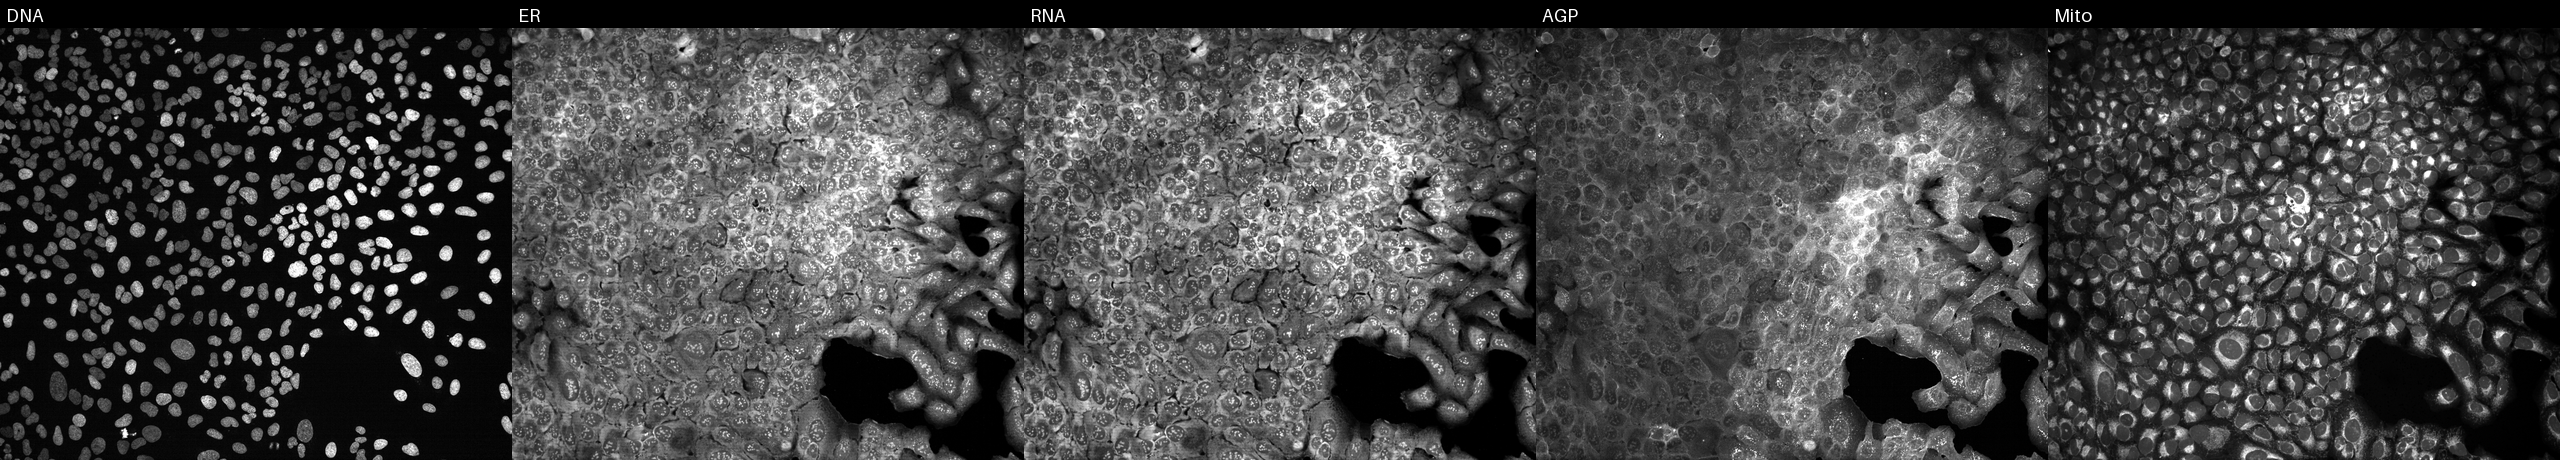
Five-channel Cell Painting image of U2OS cells with TMPRSS2 knocked out by CRISPR. From left to right: Hoechst 33342, concanavalin A, SYTO 14, phalloidin and WGA, MitoTracker.